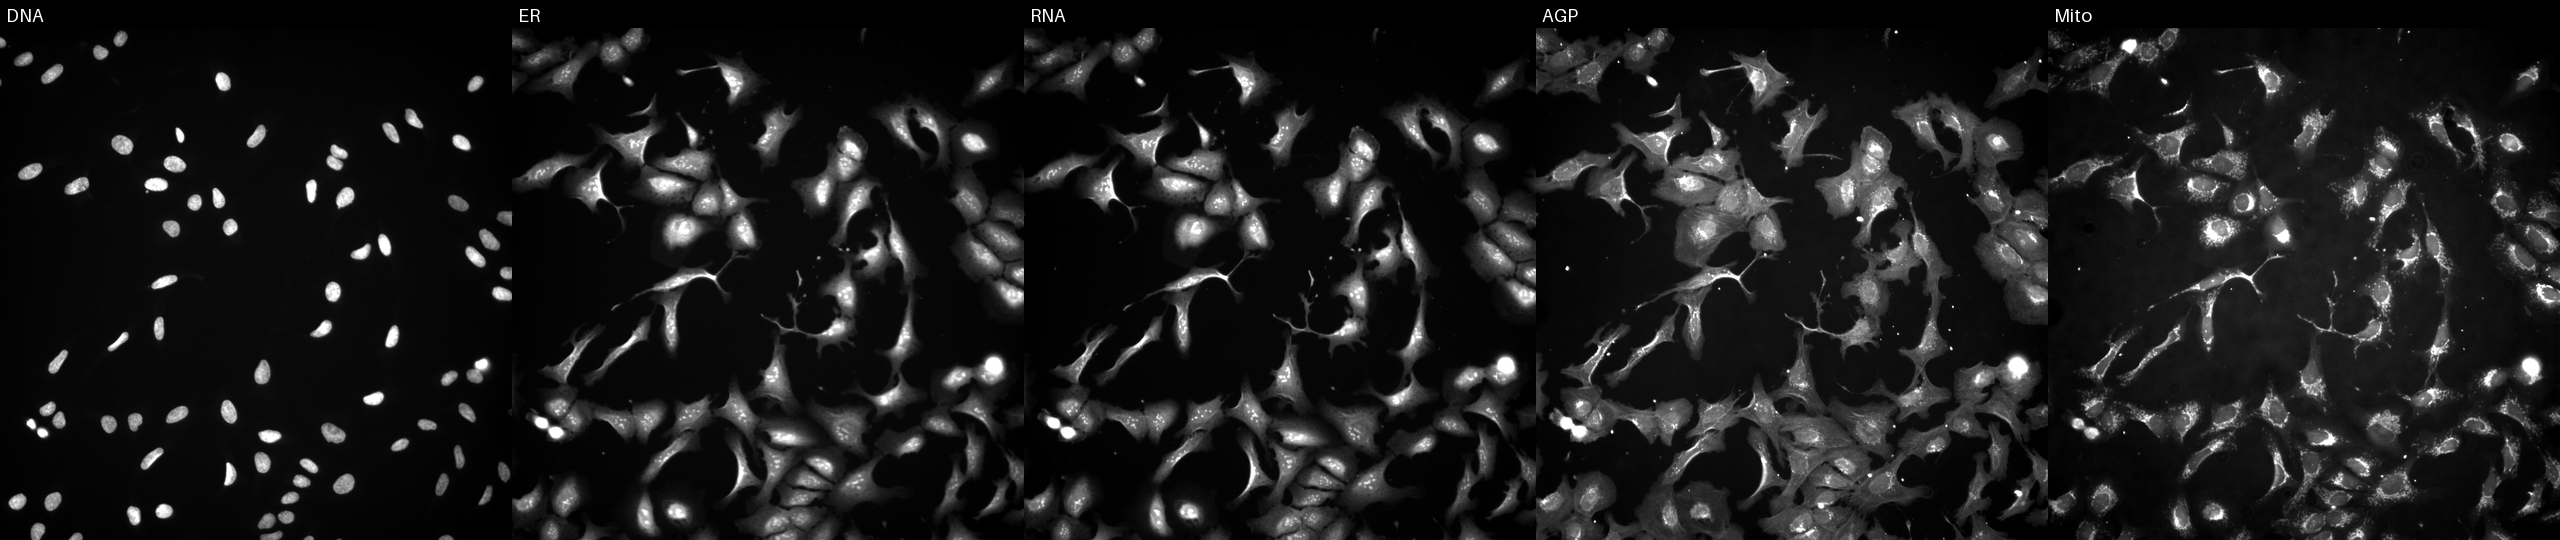
JUMP Cell Painting — ORF plate. U2OS cells transduced with an ORF construct for SSX3. From left to right: DNA (nuclei); ER (endoplasmic reticulum); RNA (nucleoli and cytoplasmic RNA); AGP (actin cytoskeleton, Golgi, and plasma membrane); Mito (mitochondria).